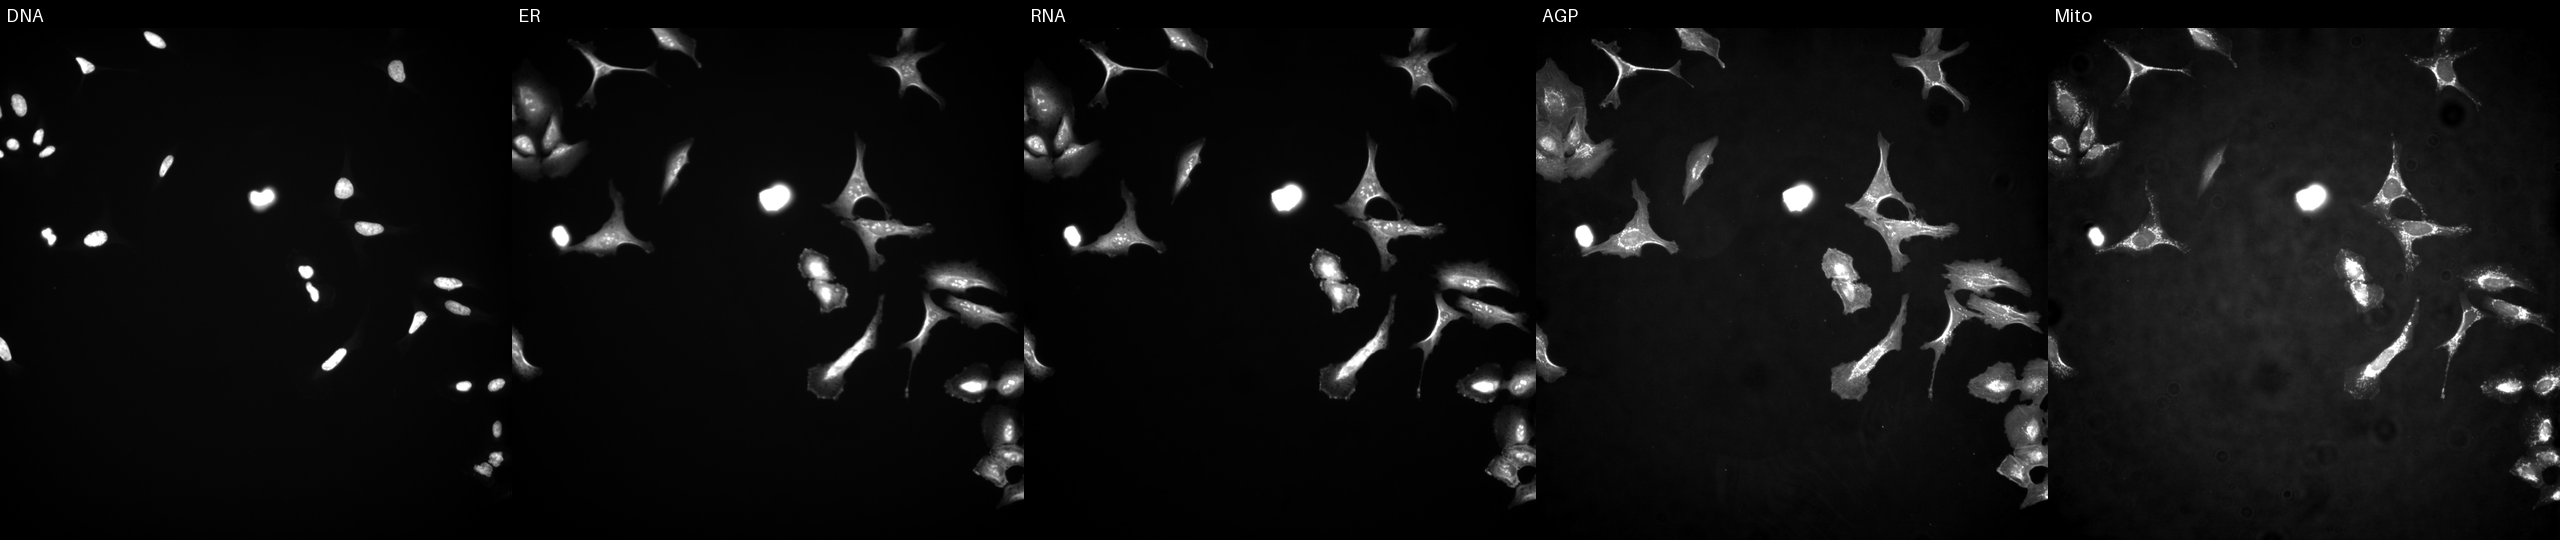
Five-channel Cell Painting image of U2OS cells transduced with an ORF construct for GATA2. The five panels, left to right, show DNA (nuclei); ER (endoplasmic reticulum); RNA (nucleoli and cytoplasmic RNA); AGP (actin cytoskeleton, Golgi, and plasma membrane); Mito (mitochondria).